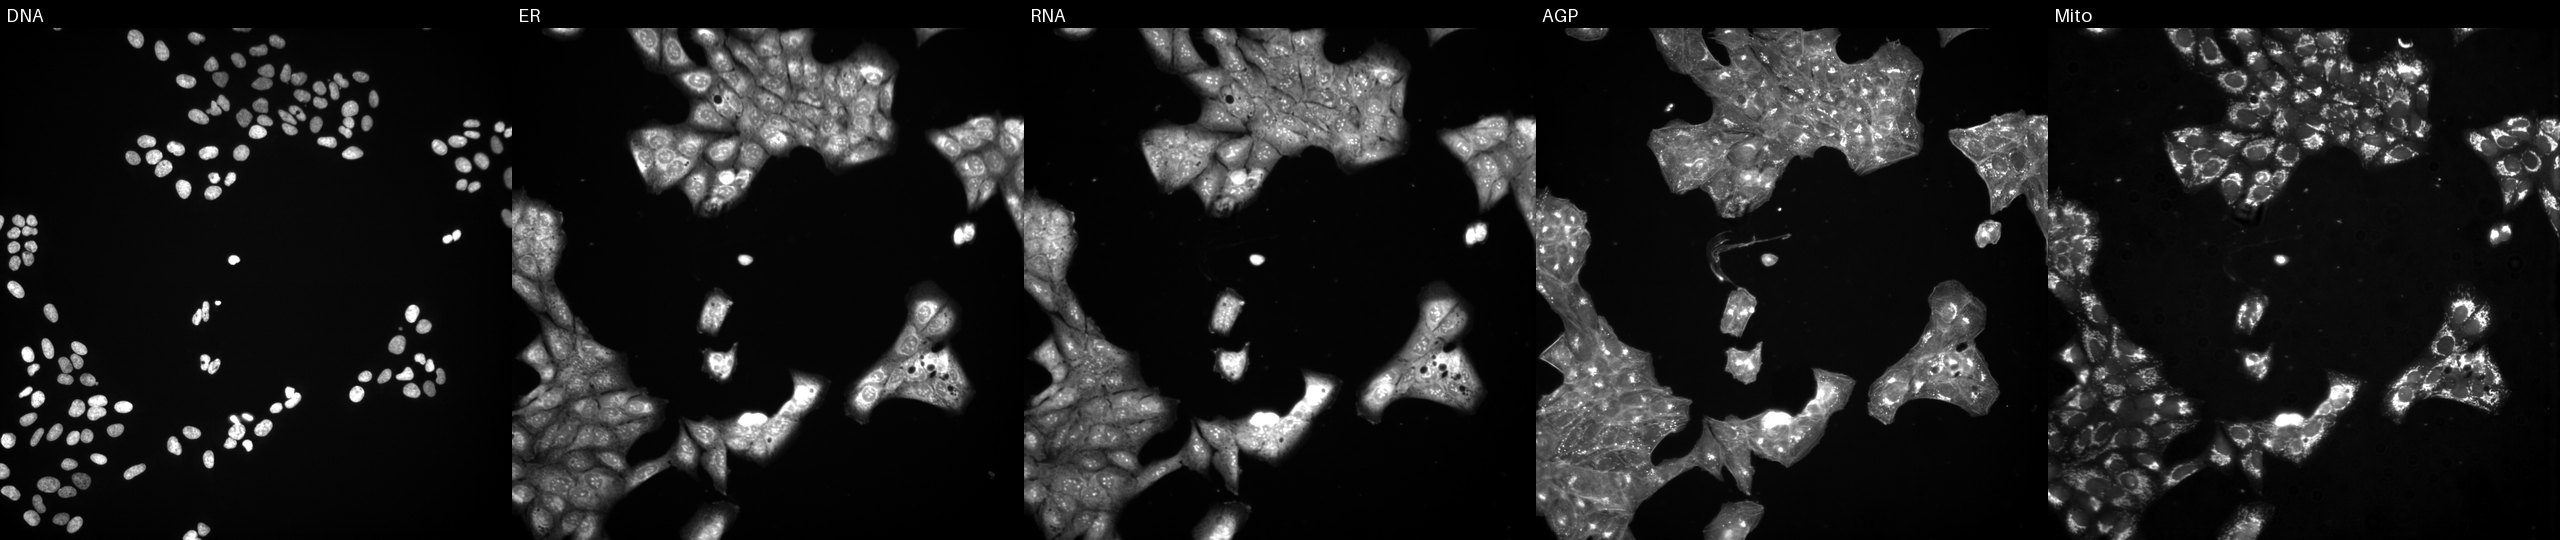
JUMP Cell Painting — COMPOUND plate. U2OS cells perturbed with a small-molecule compound (InChIKey DQPDYAODTBSTNJ-UHFFFAOYSA-N) (JUMP id JCP2022_017611). The five panels, left to right, show DNA, ER, RNA, AGP, and Mito. Source 3, plate BR5867b3, well N03.